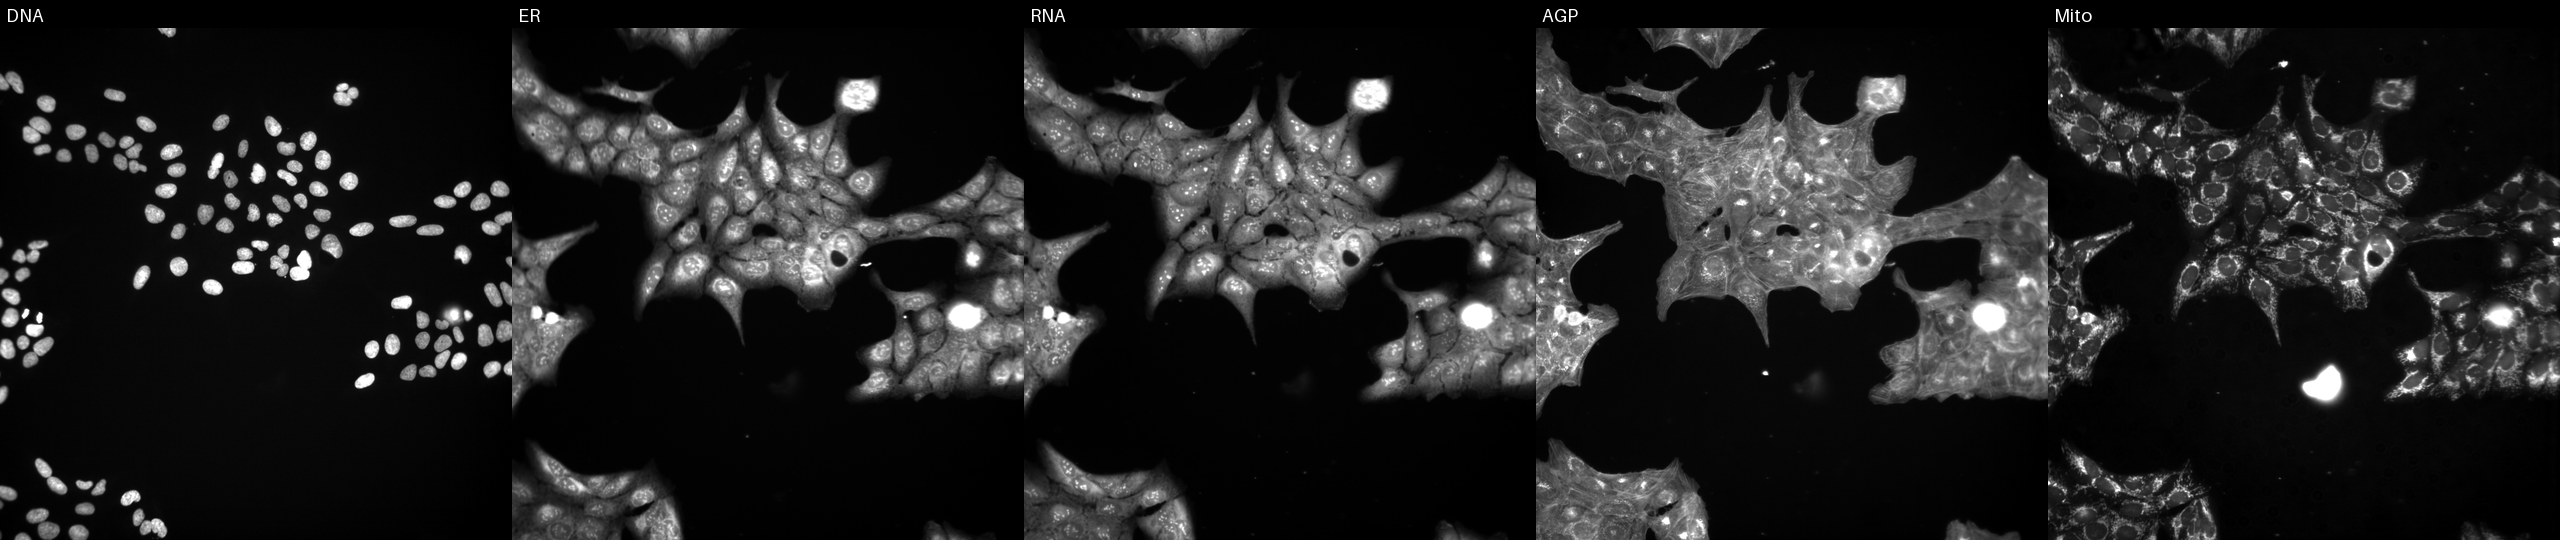
JUMP Cell Painting — COMPOUND plate. U2OS cells treated with LY2109761 (positive-control compound) (JUMP id JCP2022_035095). From left to right: DNA (nuclei); ER (endoplasmic reticulum); RNA (nucleoli and cytoplasmic RNA); AGP (actin cytoskeleton, Golgi, and plasma membrane); Mito (mitochondria).